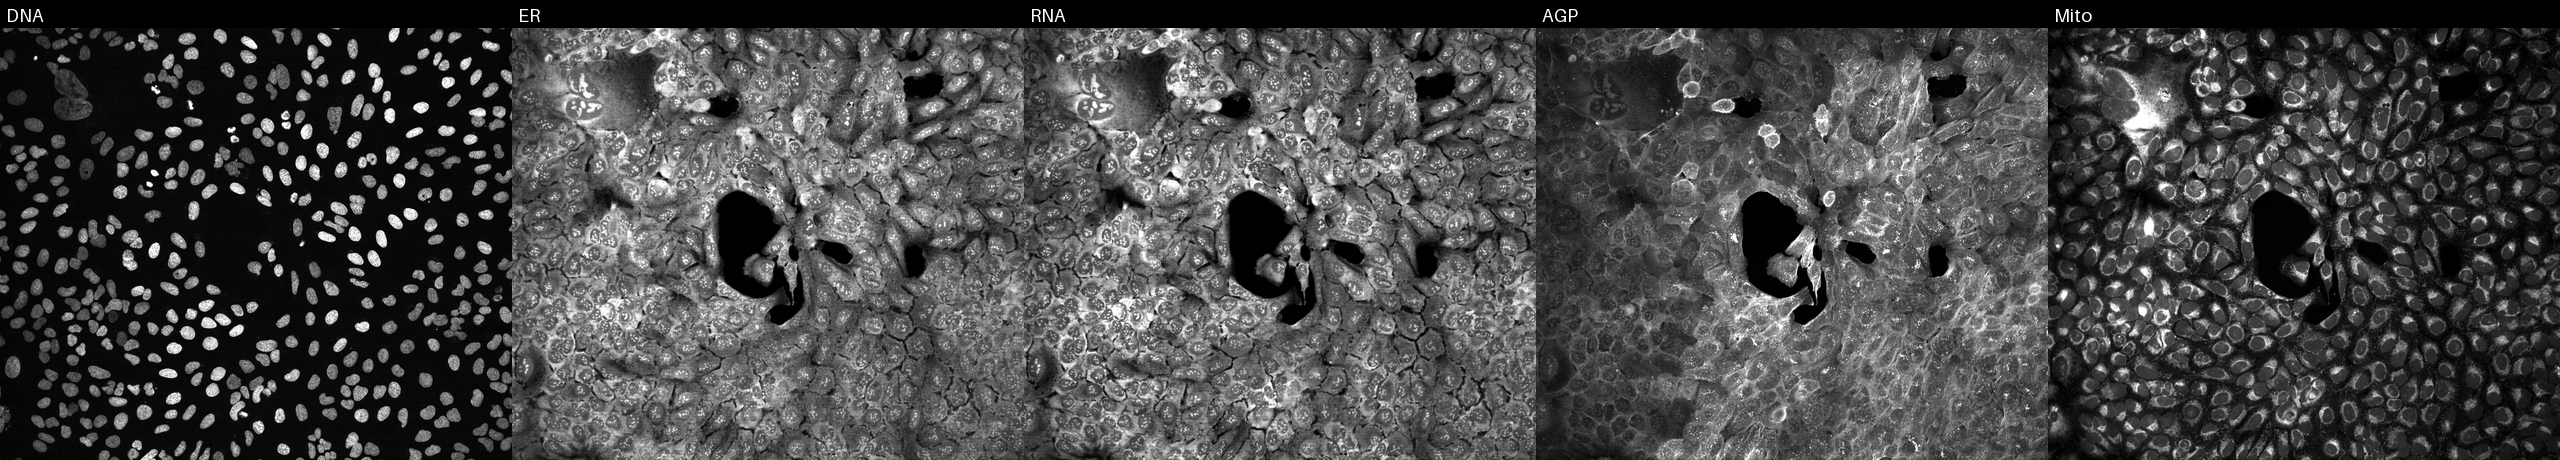
This image strip shows the five Cell Painting channels for a single field of U2OS cells following CRISPR knockout of ABHD16B (JUMP id JCP2022_800072). From left to right: DNA, ER, RNA, AGP, and Mito. Source 13, plate CP-CC9-R6-19, well K18.